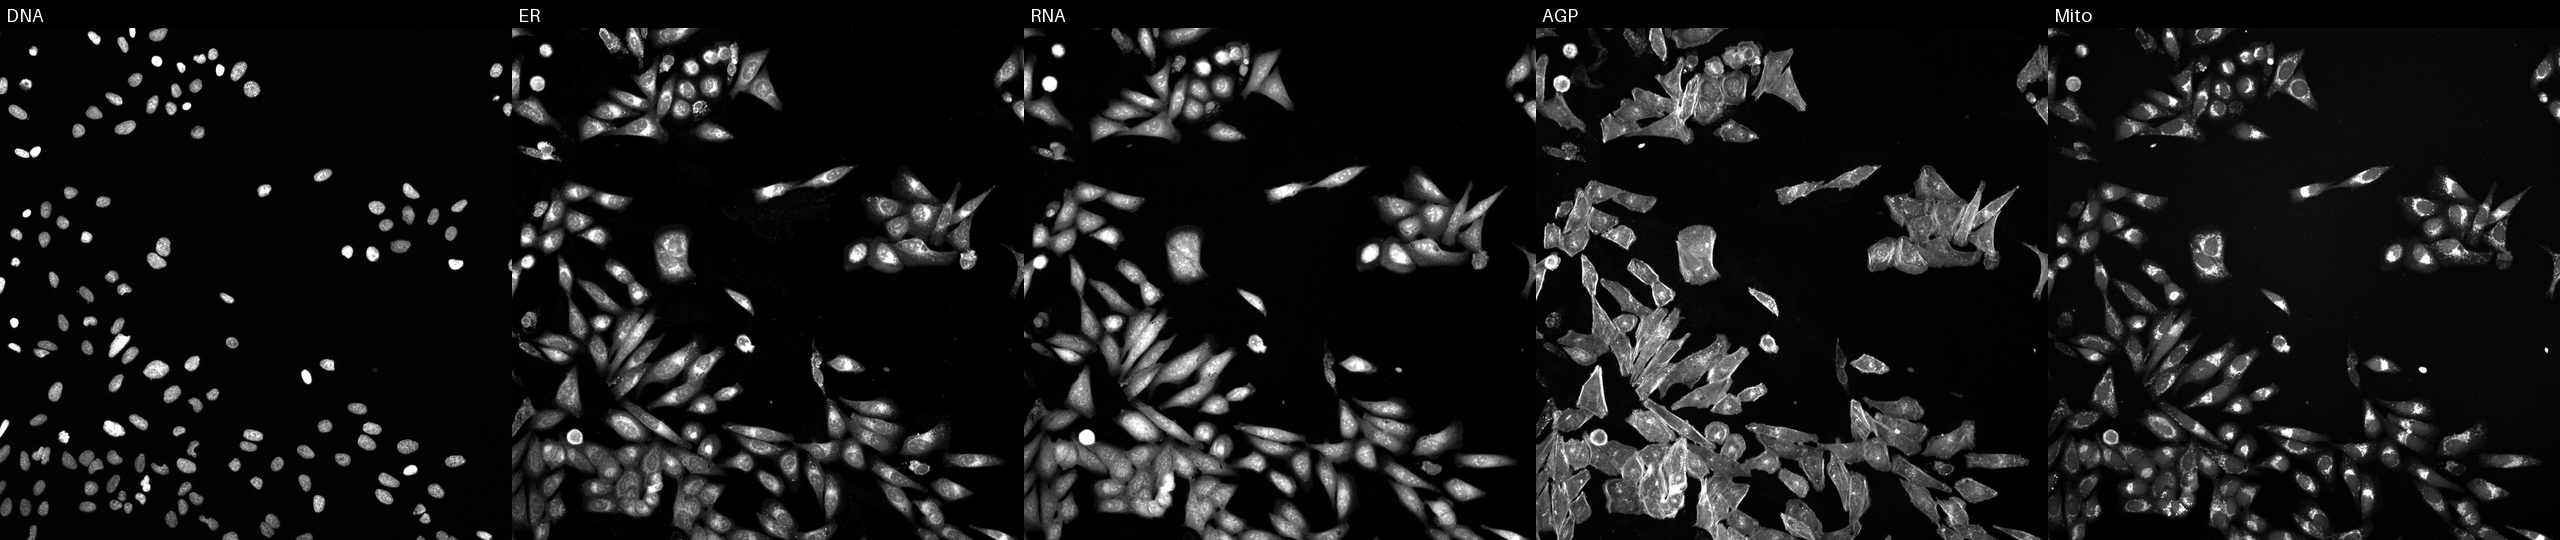
This image strip shows the five Cell Painting channels for a single field of U2OS cells exposed to a small-molecule compound (InChIKey JVCWPUFNLFSKFS-UHFFFAOYSA-N) [SMILES: CCN1C(C)(C)CC(Oc2ccc(C(=O)Nc3ccc(NC(=O)N=c4cc(C(C)(C)C)o[nH]4)cc3)nc2)CC1(C)C] (JUMP id JCP2022_042332). The five panels, left to right, show DNA (nuclei); ER (endoplasmic reticulum); RNA (nucleoli and cytoplasmic RNA); AGP (actin cytoskeleton, Golgi, and plasma membrane); Mito (mitochondria).